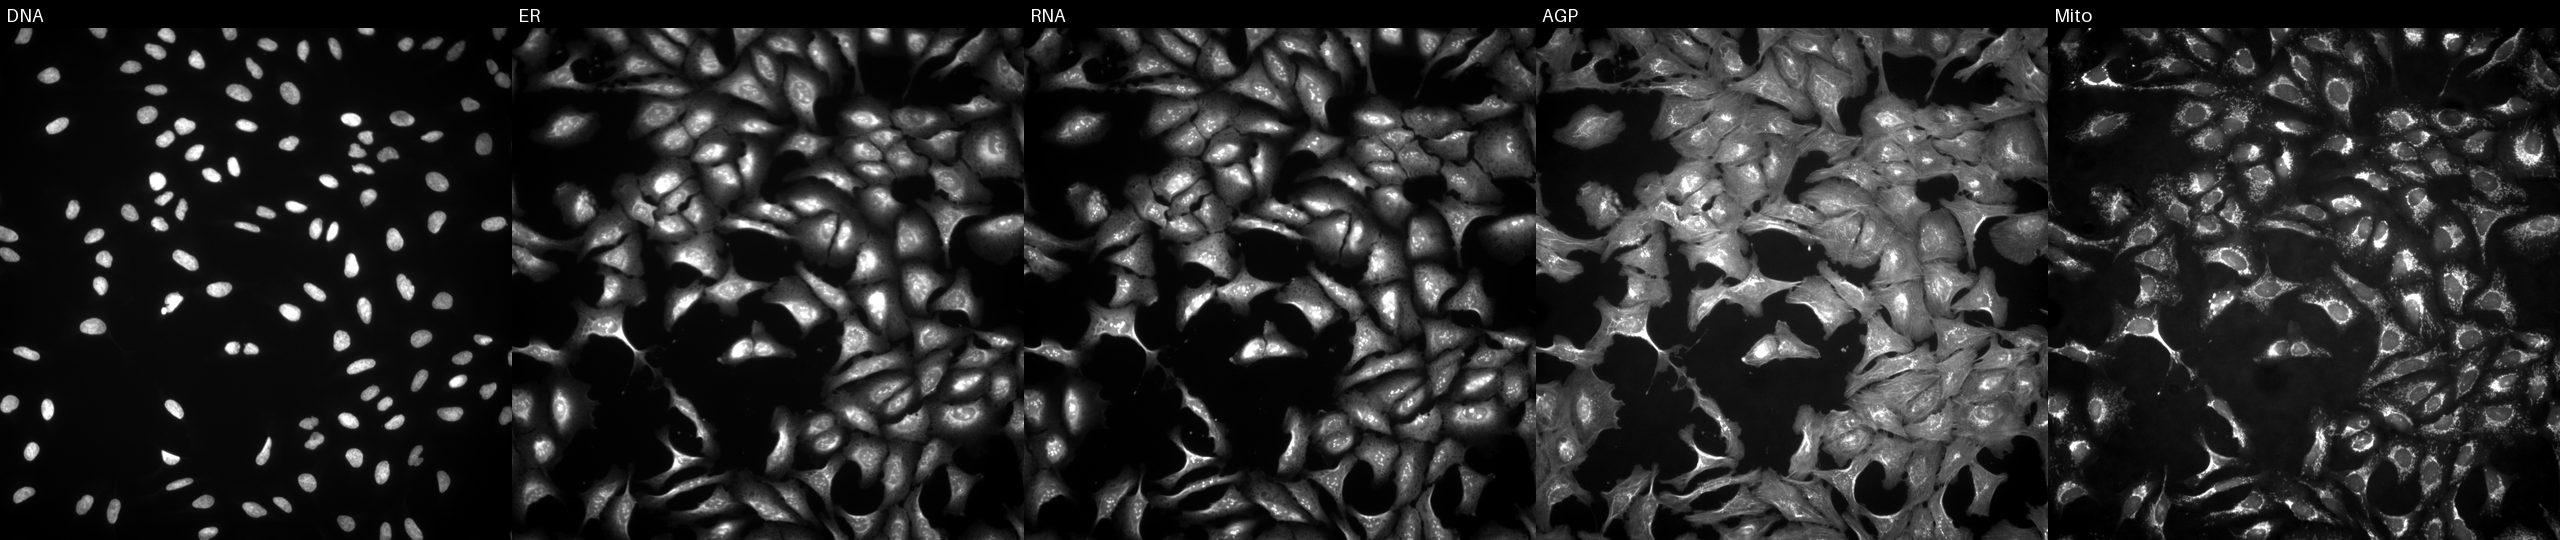
Channels (left→right): Hoechst 33342, concanavalin A, SYTO 14, phalloidin and WGA, MitoTracker. U2OS osteosarcoma cells transduced with an ORF construct for TLE5. Cell Painting assay, JUMP-CP dataset. Source 4, plate BR00123509, well C08.